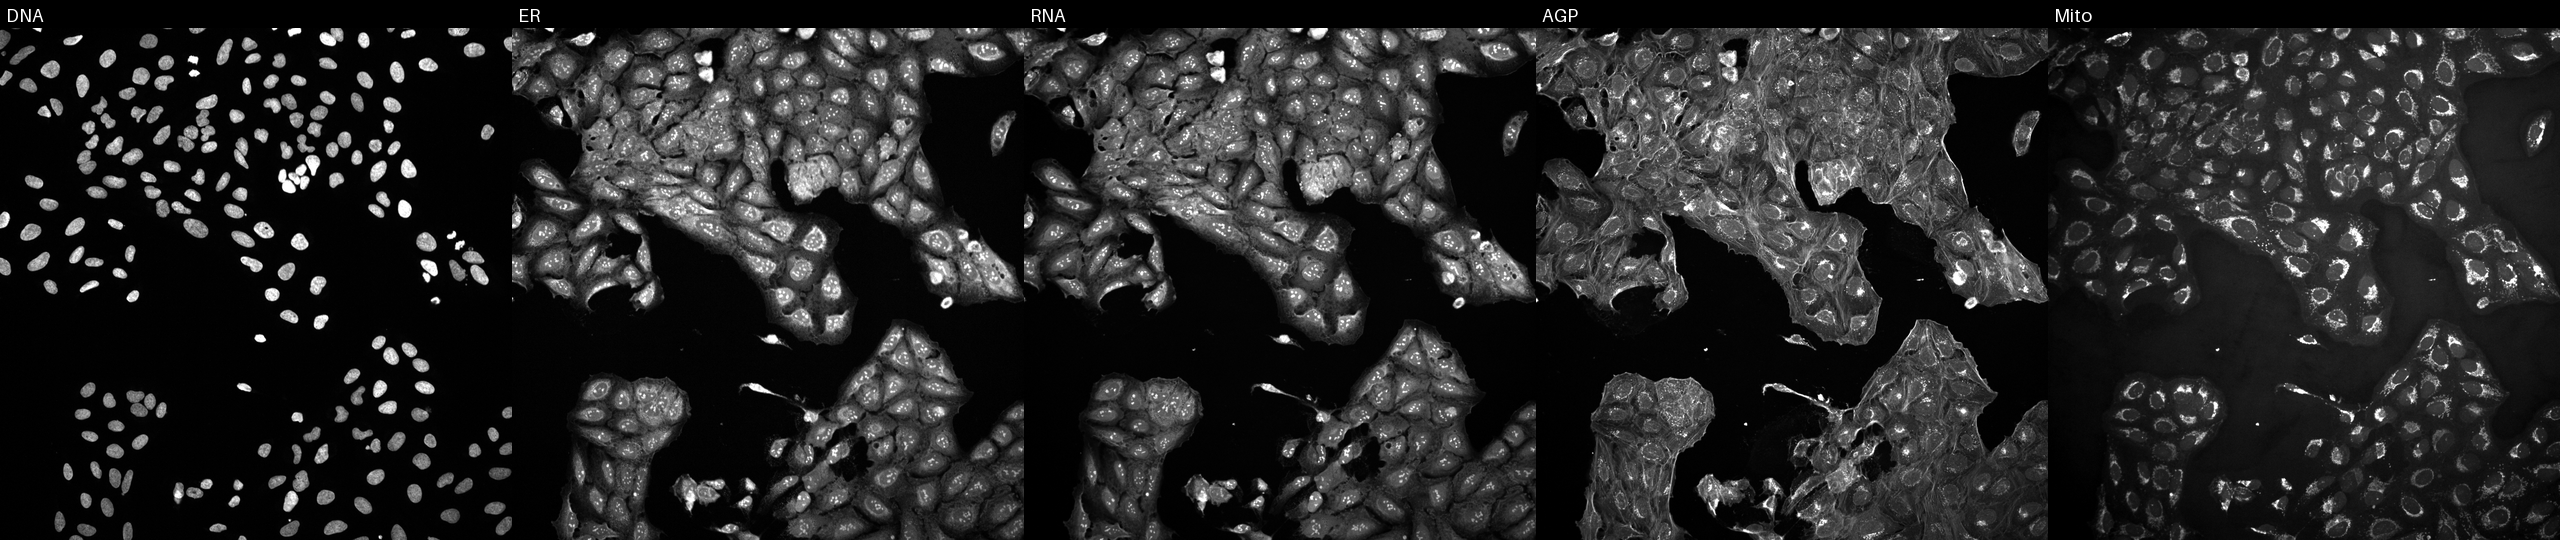
Five-channel Cell Painting image of U2OS cells in an empty control well (no perturbation) (JUMP id JCP2022_999999). From left to right: Hoechst 33342, concanavalin A, SYTO 14, phalloidin and WGA, MitoTracker.